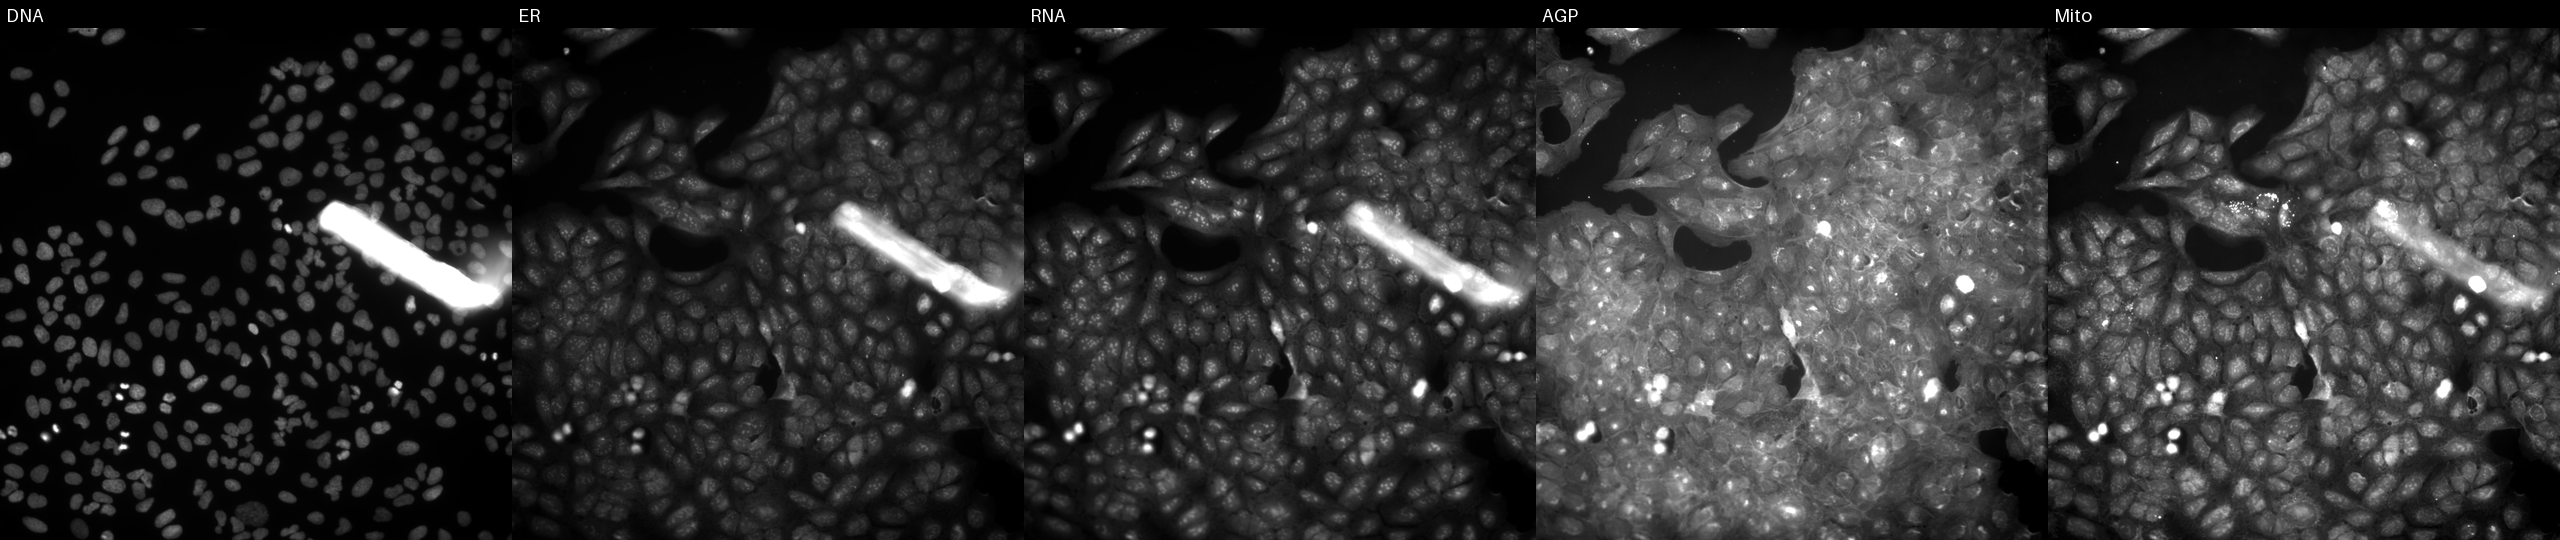
This image strip shows the five Cell Painting channels for a single field of U2OS cells exposed to DMSO alone as a negative control (JUMP id JCP2022_033924). Channels (left→right): DNA, ER, RNA, AGP, and Mito. Source 9, plate GR00003382, well V23.